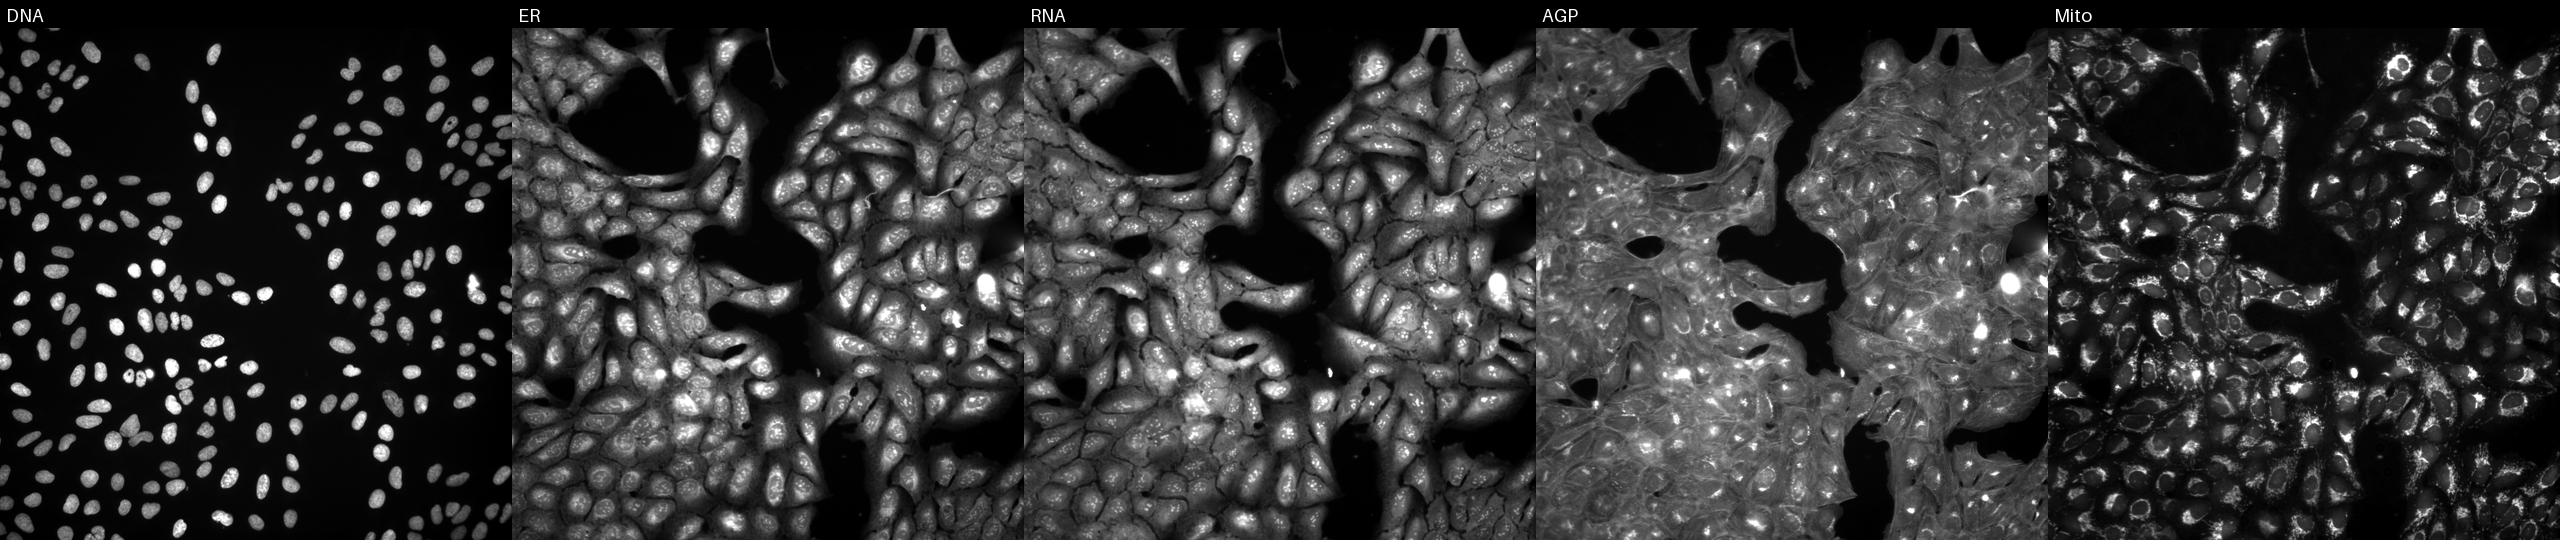
U2OS cells, Cell Painting assay, exposed to DMSO alone as a negative control (JUMP id JCP2022_033924). The five panels, left to right, show Hoechst 33342, concanavalin A, SYTO 14, phalloidin and WGA, MitoTracker. Each panel is percentile-stretched 16-bit fluorescence. Source 3, plate BR5867a3, well E02.